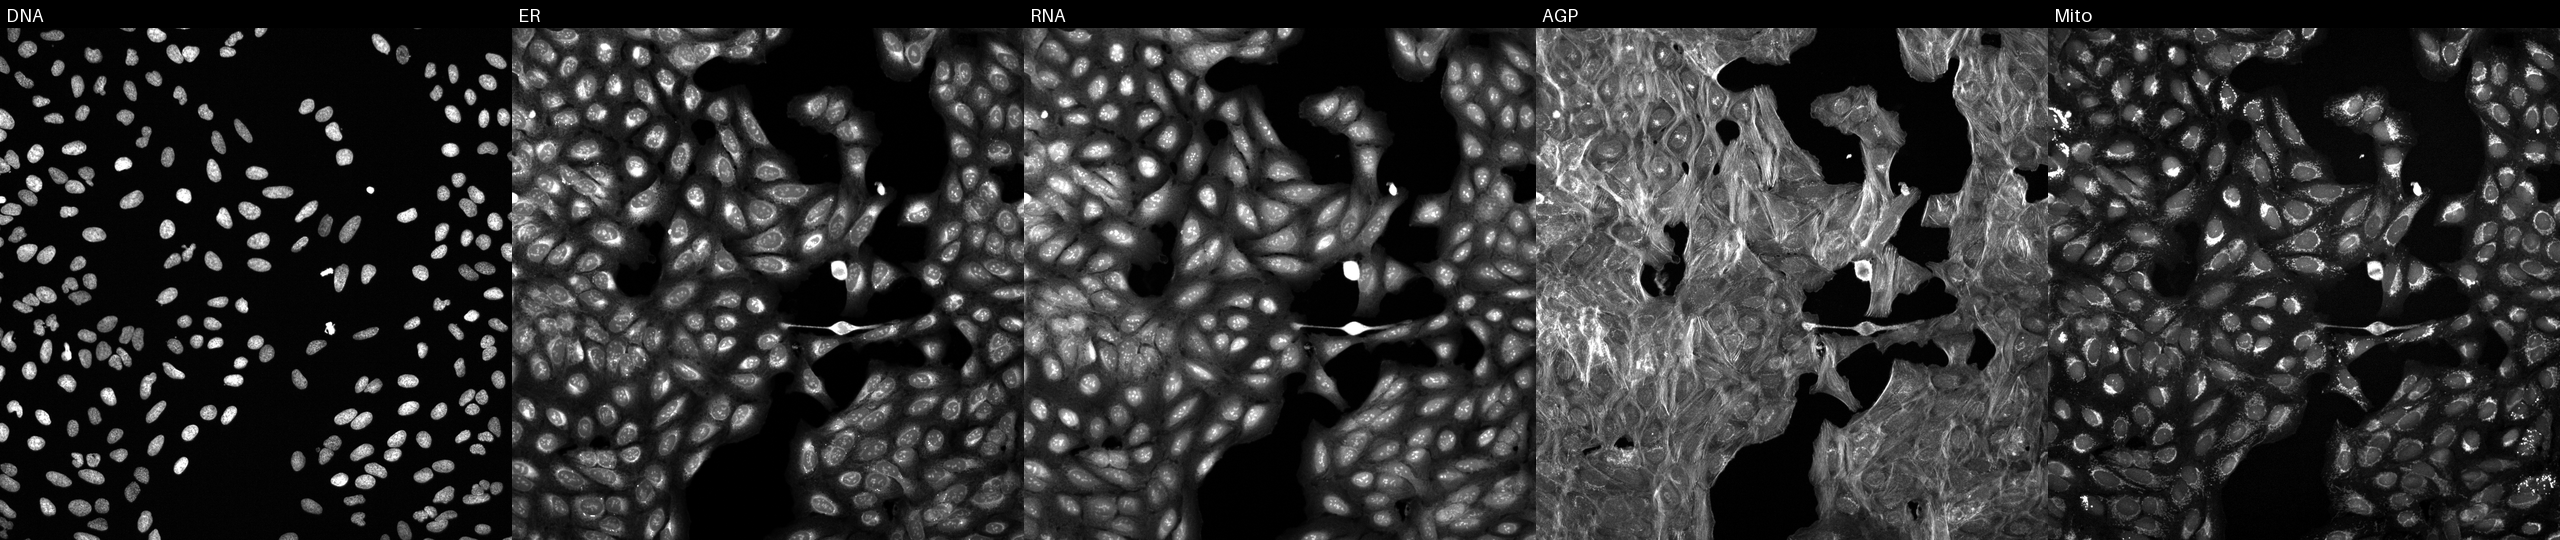
Five-channel Cell Painting image of U2OS cells perturbed with a small-molecule compound (InChIKey TZDUHAJSIBHXDL-UHFFFAOYSA-N) (JUMP id JCP2022_087693). Channels (left→right): DNA (nuclei); ER (endoplasmic reticulum); RNA (nucleoli and cytoplasmic RNA); AGP (actin cytoskeleton, Golgi, and plasma membrane); Mito (mitochondria). Source 6, plate 110000293093, well O18.